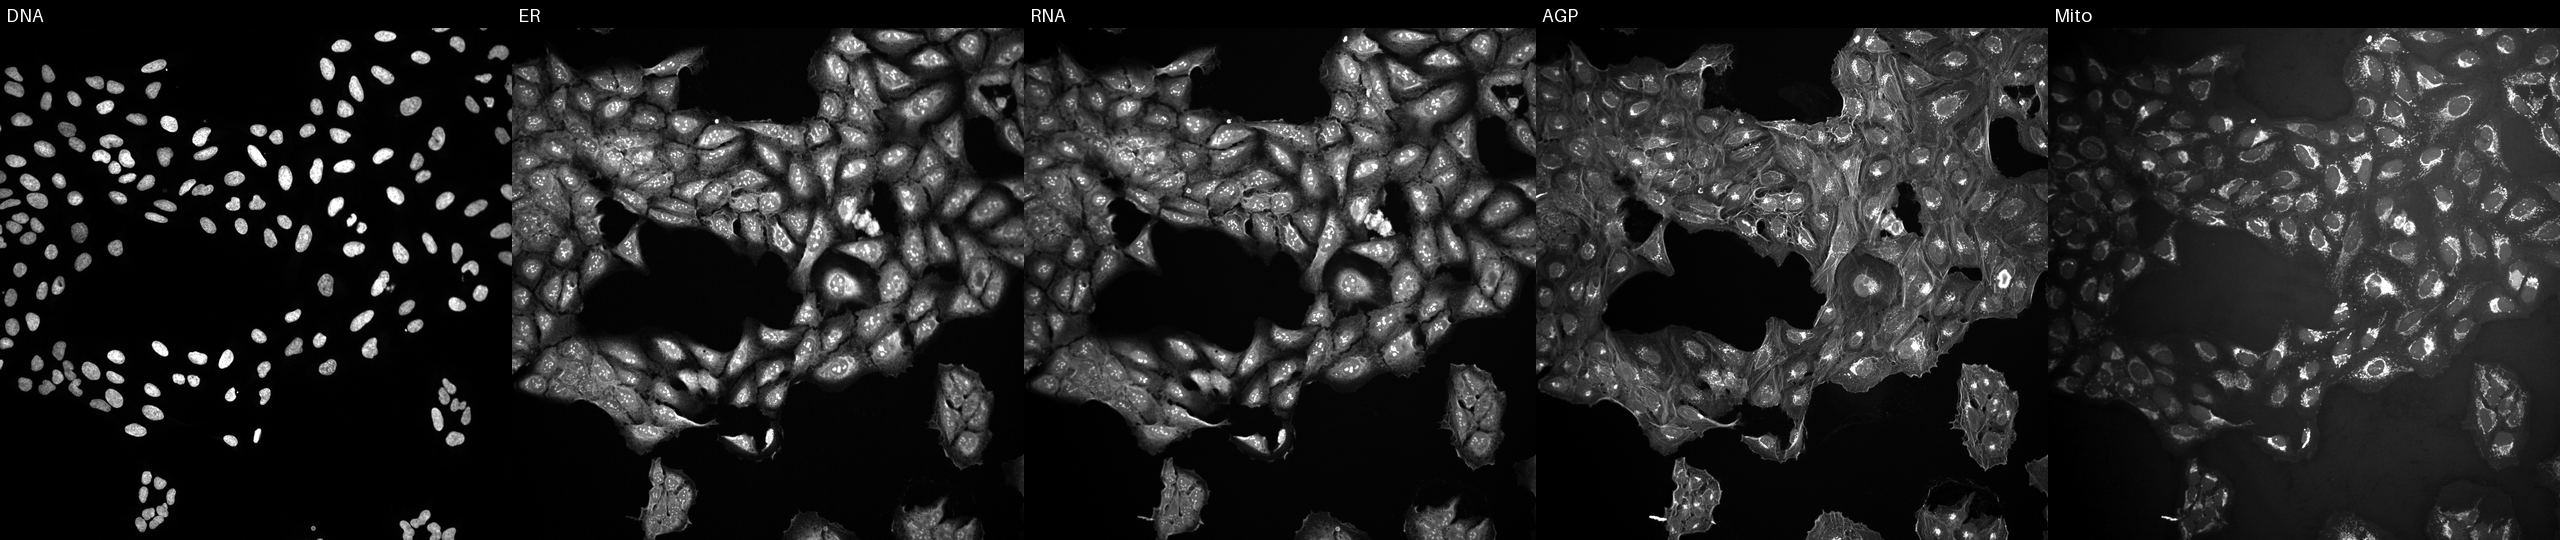
Five-channel Cell Painting image of U2OS cells in an empty control well (no perturbation) (JUMP id JCP2022_999999). Channels (left→right): DNA (nuclei); ER (endoplasmic reticulum); RNA (nucleoli and cytoplasmic RNA); AGP (actin cytoskeleton, Golgi, and plasma membrane); Mito (mitochondria).